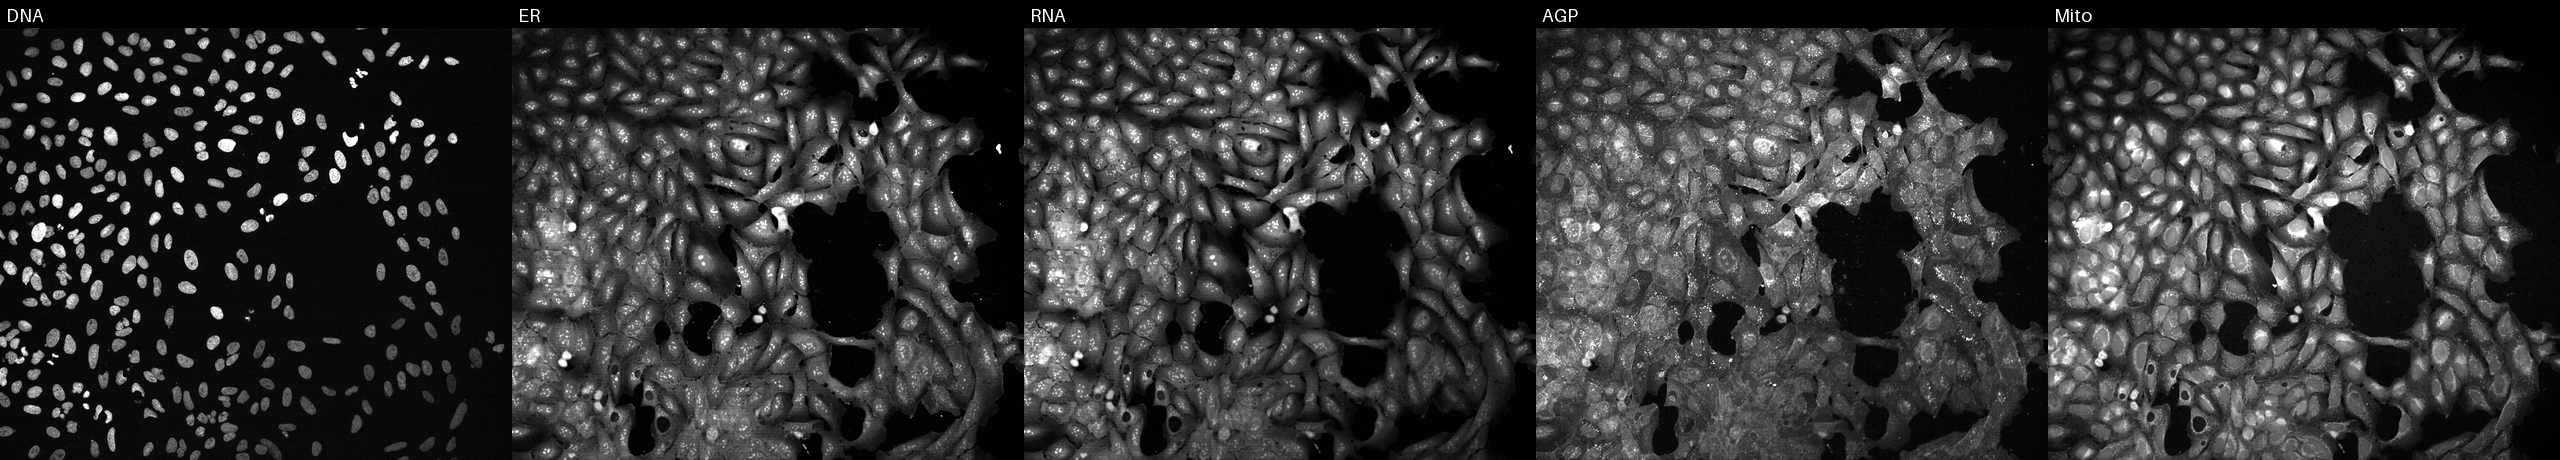
Five-channel Cell Painting image of U2OS cells with DDX52 knocked out by CRISPR. Panels show, left to right, Hoechst 33342, concanavalin A, SYTO 14, phalloidin and WGA, MitoTracker. Source 13, plate CP-CC9-R1-02, well O14.